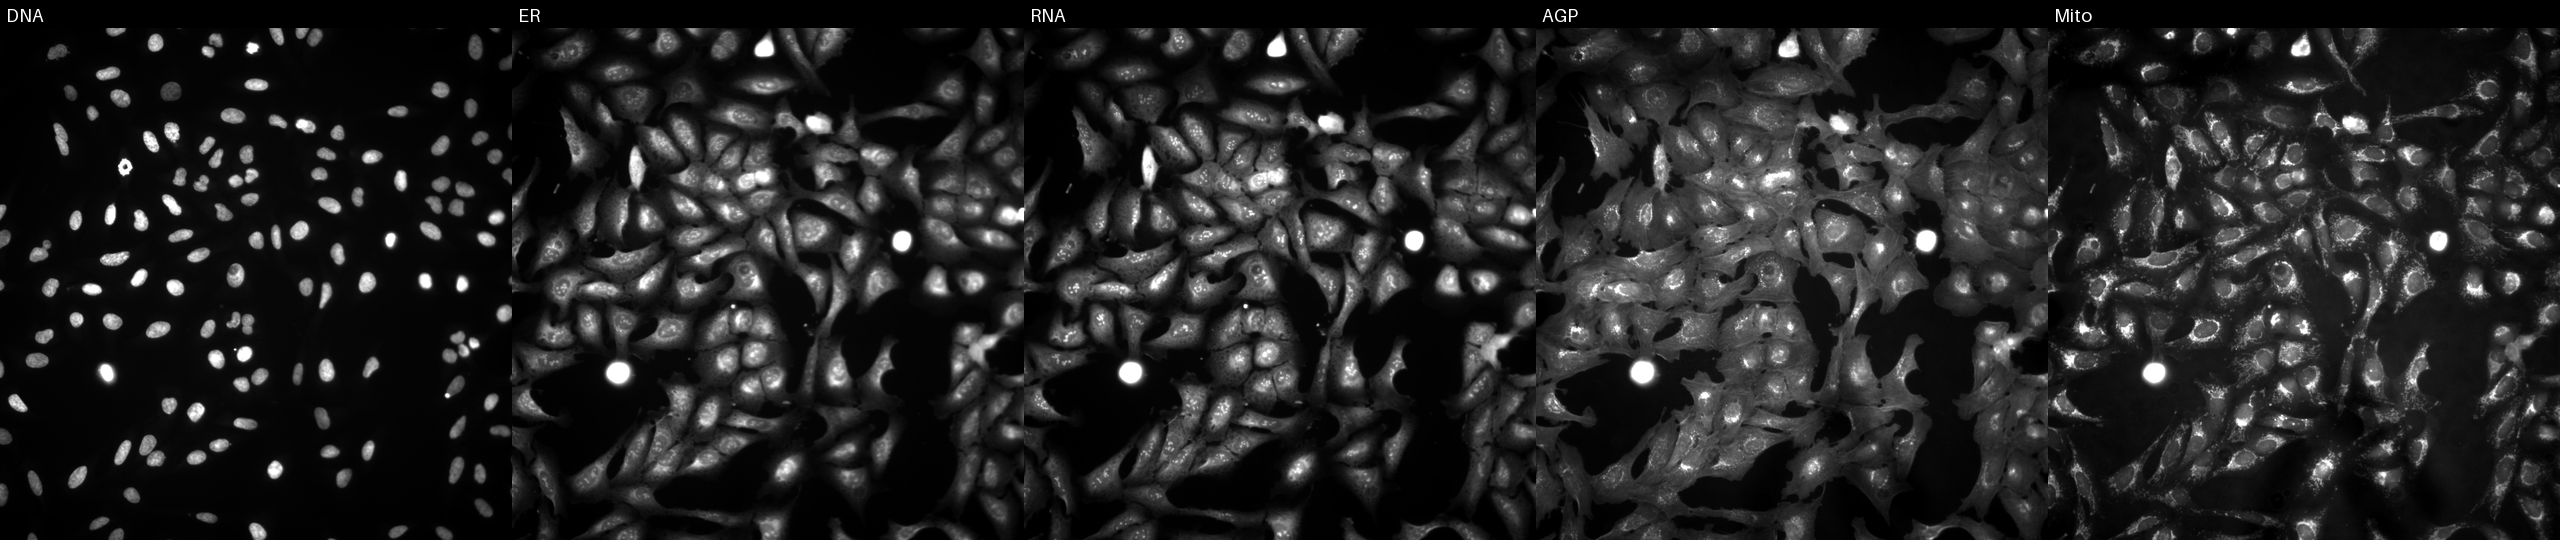
U2OS cells, Cell Painting assay, with RPH3A overexpressed (ORF) (JUMP id JCP2022_907301). Channels (left→right): DNA (nuclei); ER (endoplasmic reticulum); RNA (nucleoli and cytoplasmic RNA); AGP (actin cytoskeleton, Golgi, and plasma membrane); Mito (mitochondria). Each panel is percentile-stretched 16-bit fluorescence.